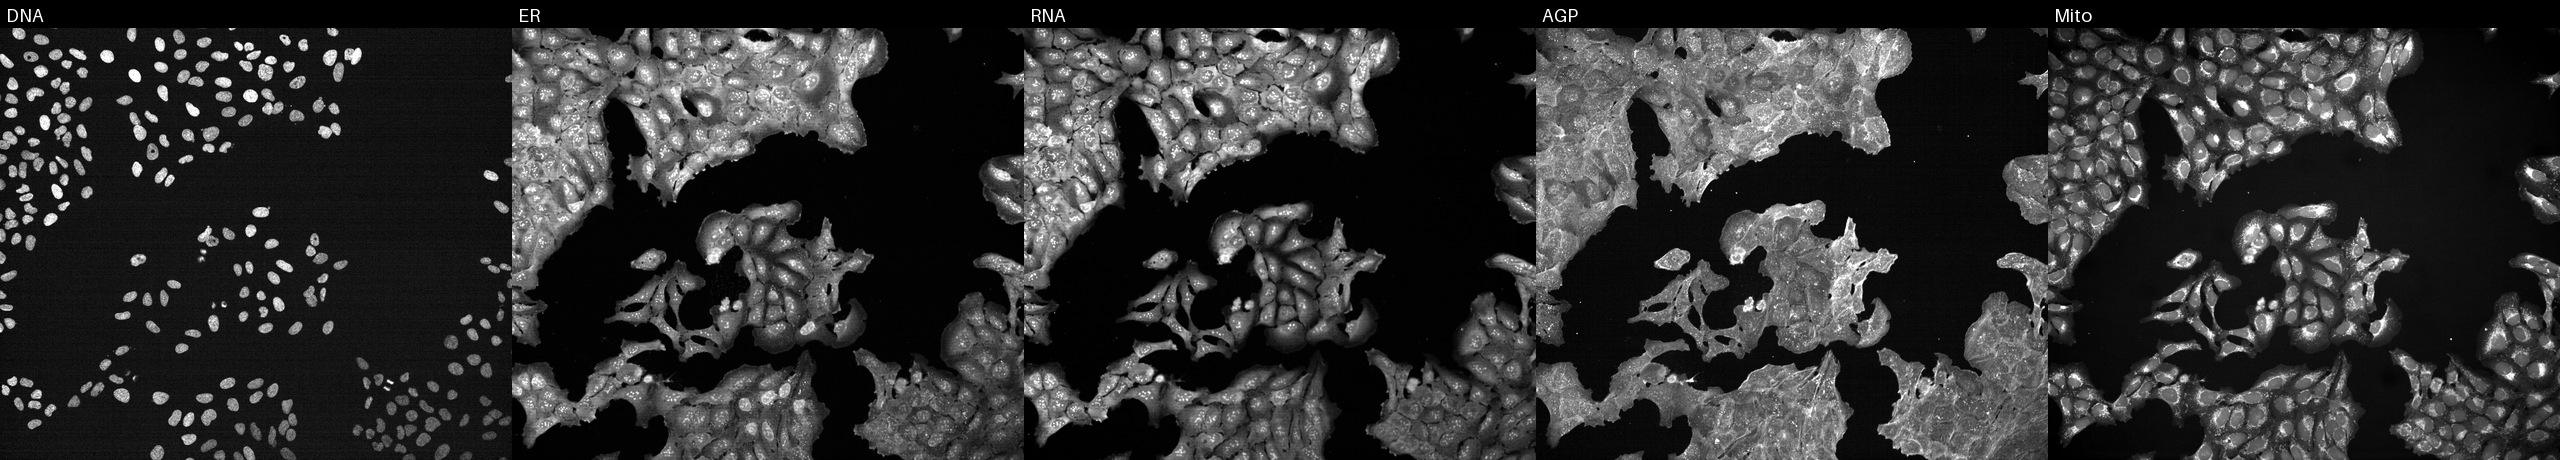
JUMP Cell Painting — TARGET2 plate. U2OS cells treated with DMSO vehicle only (negative control). Panels show, left to right, DNA, ER, RNA, AGP, and Mito. Source 7, plate CP3-SC1-25, well K14.